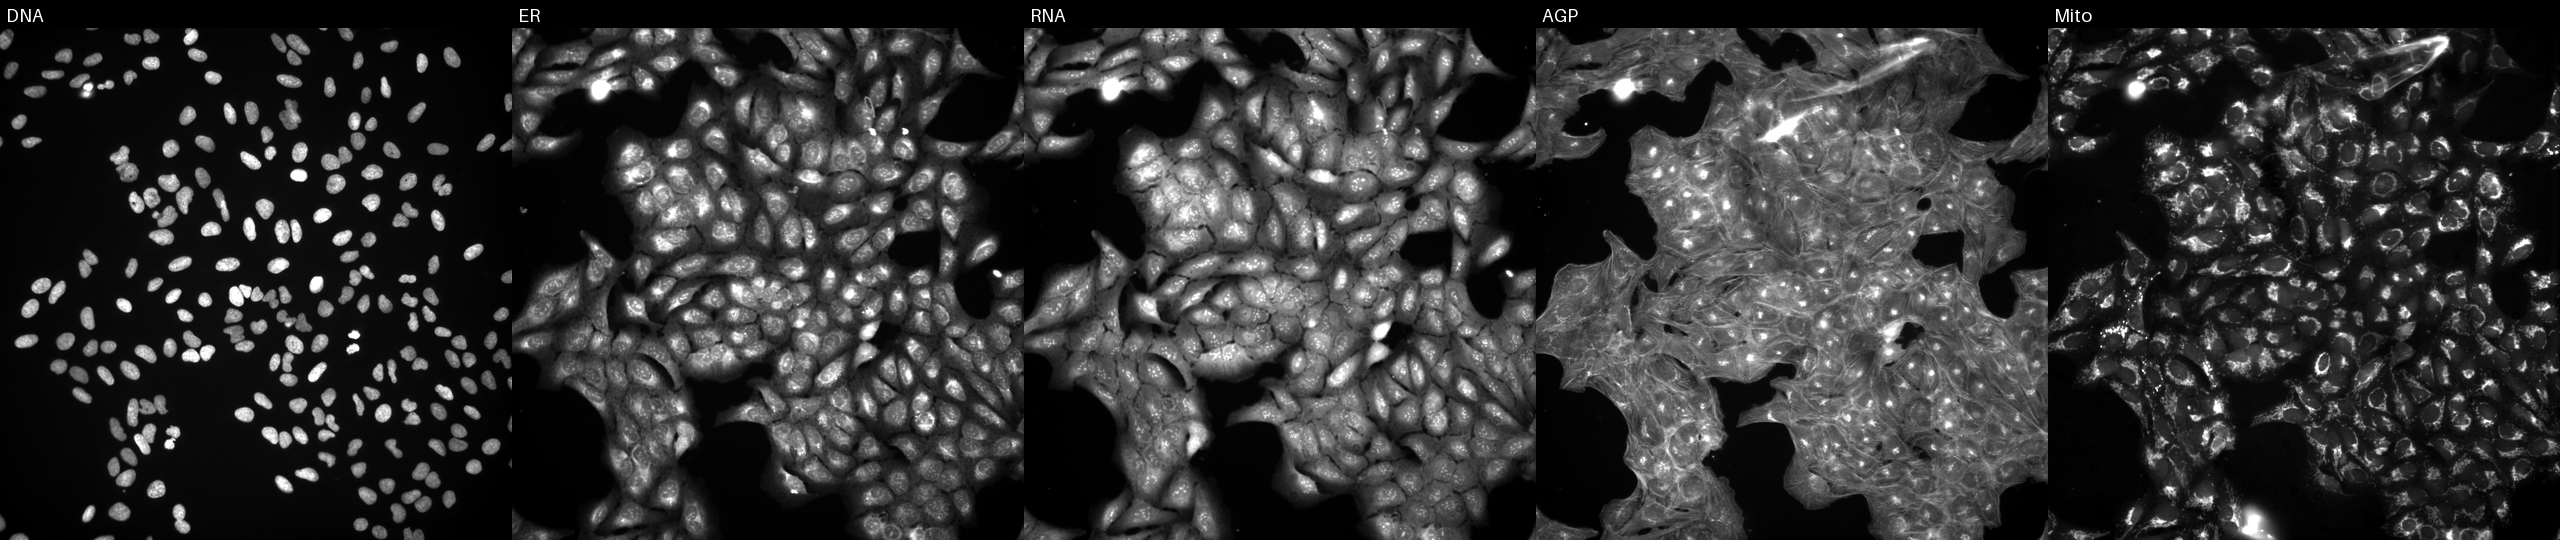
High-content fluorescence microscopy (Cell Painting). Cell line: U2OS. Perturbation: treated with a small-molecule compound (InChIKey QESQGTFWEQMCMH-UHFFFAOYSA-N) (JUMP id JCP2022_072945). Channels (left→right): DNA, ER, RNA, AGP, and Mito.